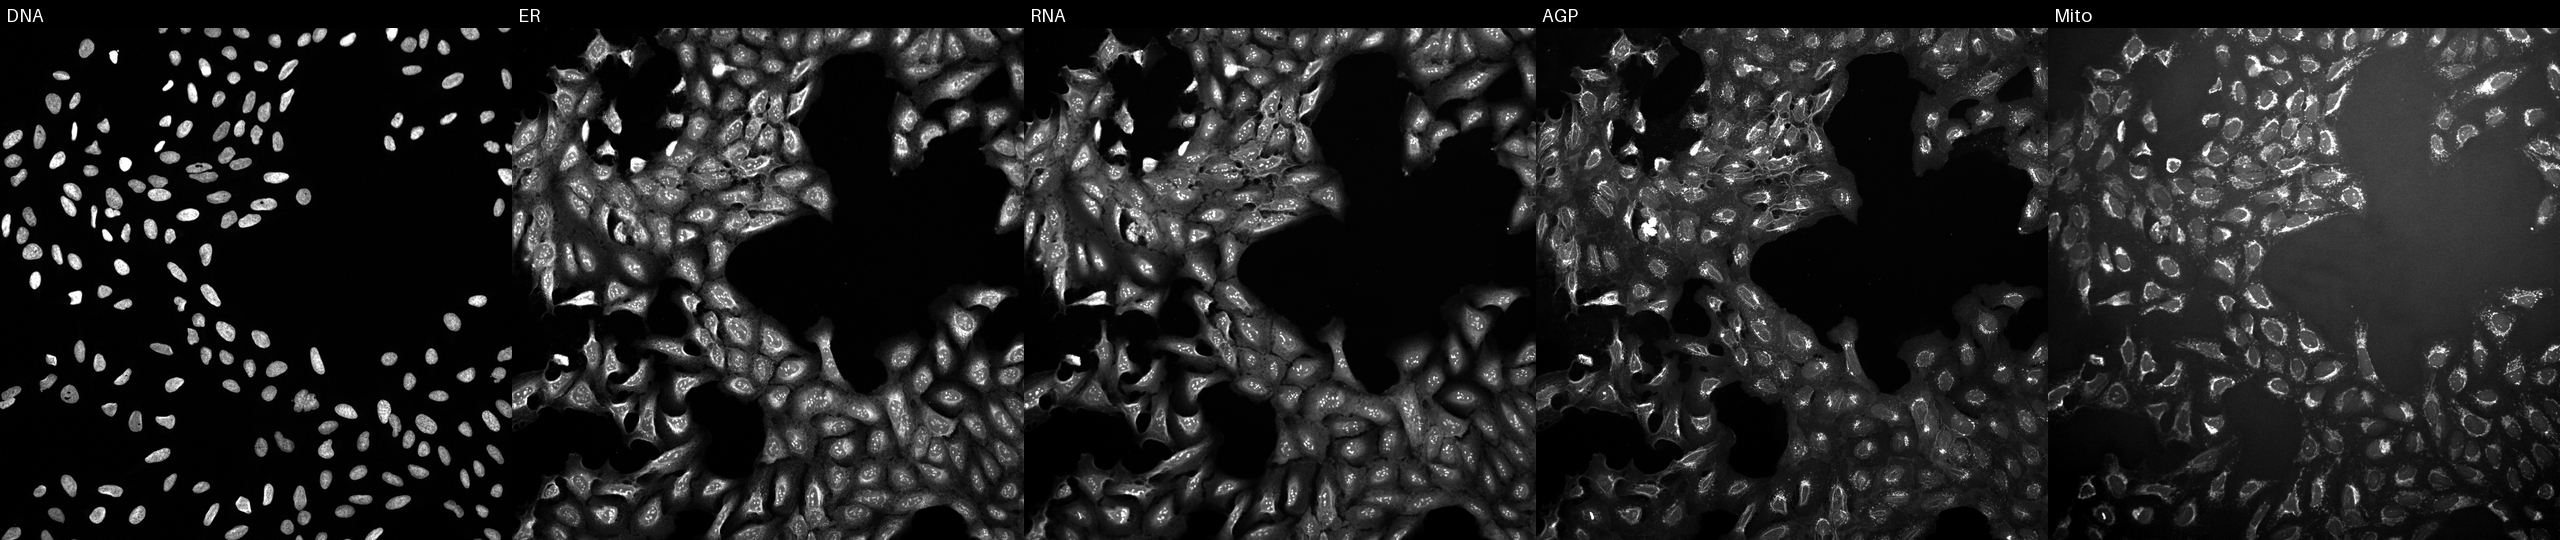
The five panels, left to right, show DNA, ER, RNA, AGP, and Mito. U2OS osteosarcoma cells treated with a small-molecule compound (InChIKey HGVDHZBSSITLCT-UHFFFAOYSA-N). Cell Painting assay, JUMP-CP dataset.